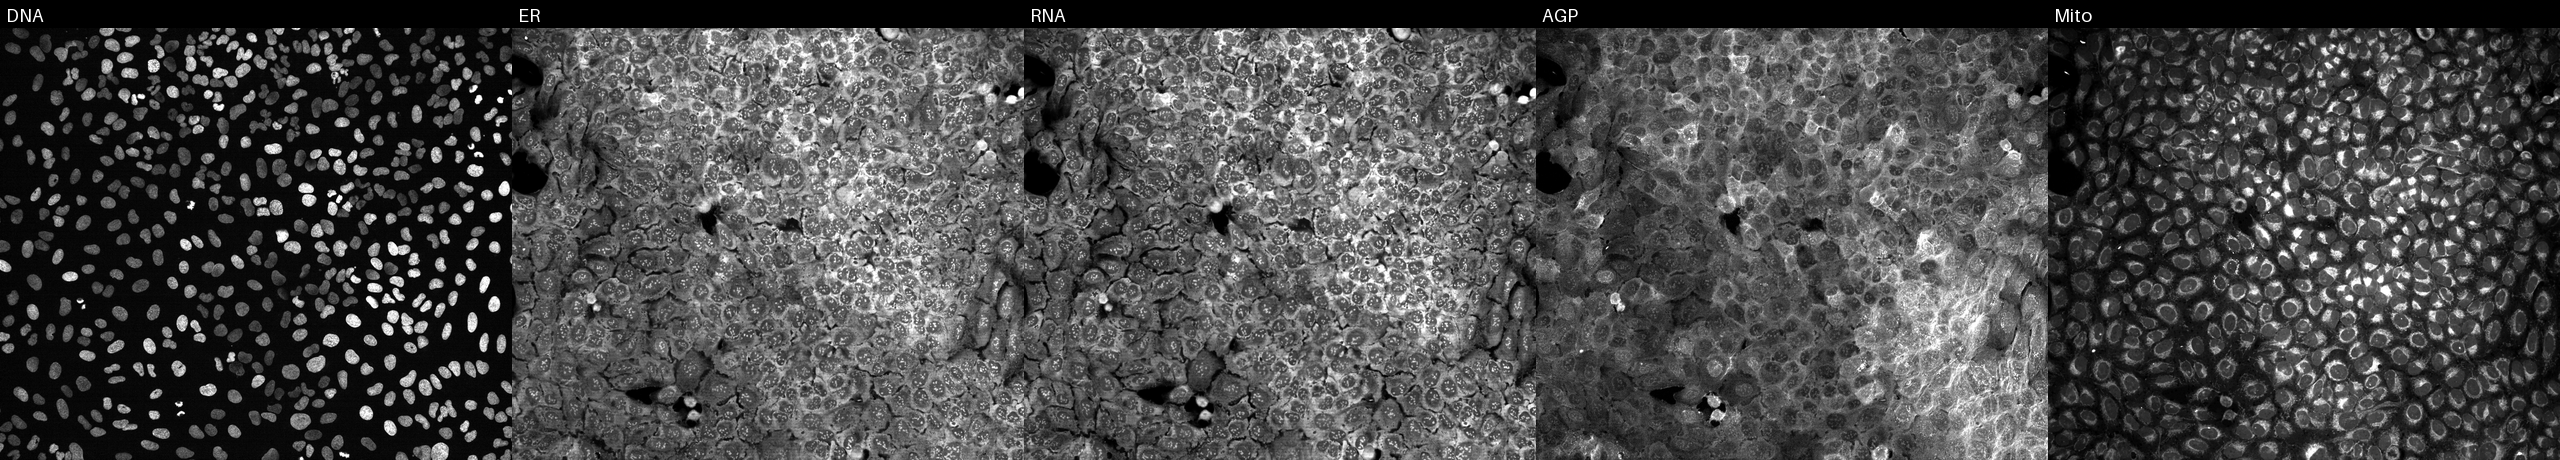
This image strip shows the five Cell Painting channels for a single field of U2OS cells with no CRISPR guide (negative control). The five panels, left to right, show DNA, ER, RNA, AGP, and Mito. Source 13, plate CP-CC9-R2-01, well H02.